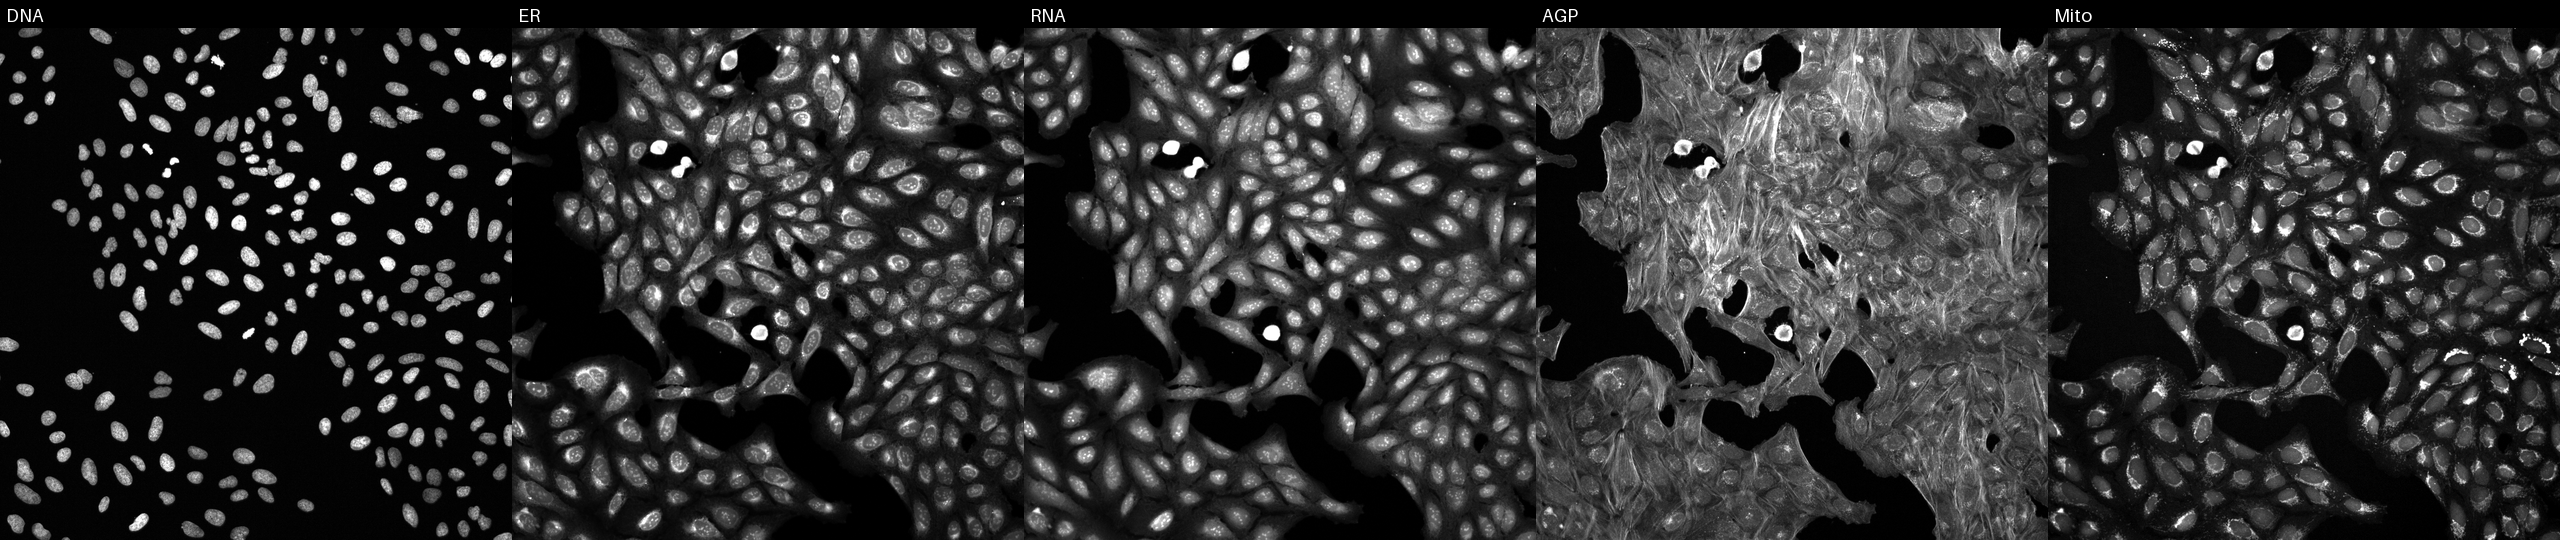
This image strip shows the five Cell Painting channels for a single field of U2OS cells treated with DMSO vehicle only (negative control). Panels show, left to right, DNA, ER, RNA, AGP, and Mito.